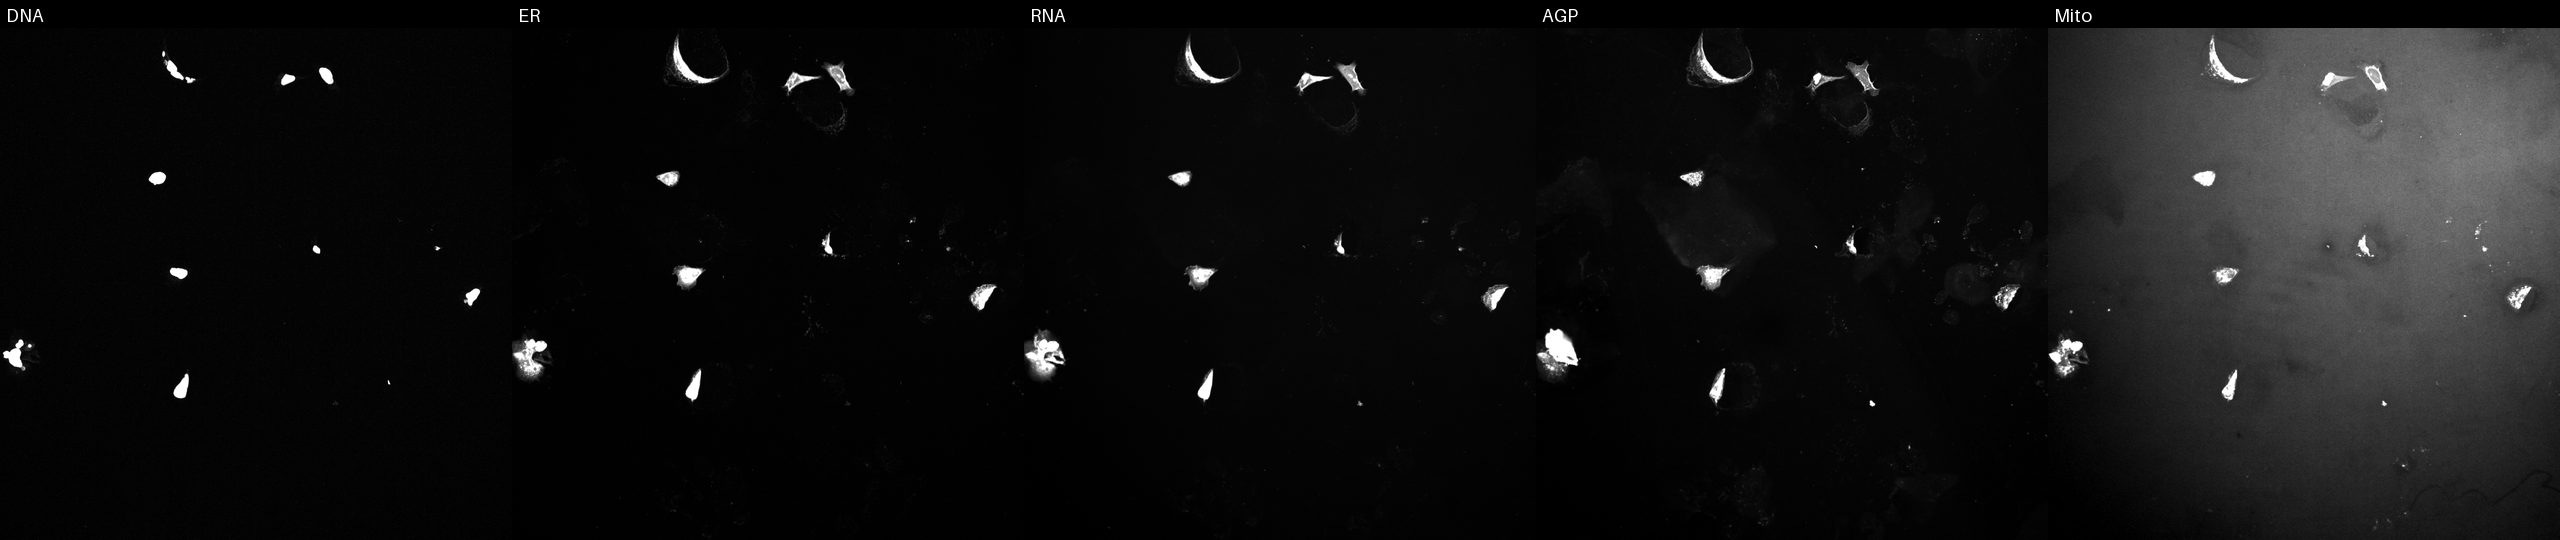
High-content fluorescence microscopy (Cell Painting). Cell line: U2OS. Perturbation: treated with a small-molecule compound (InChIKey JOLJIIDDOBNFHW-UHFFFAOYSA-N). The five panels, left to right, show DNA, ER, RNA, AGP, and Mito.